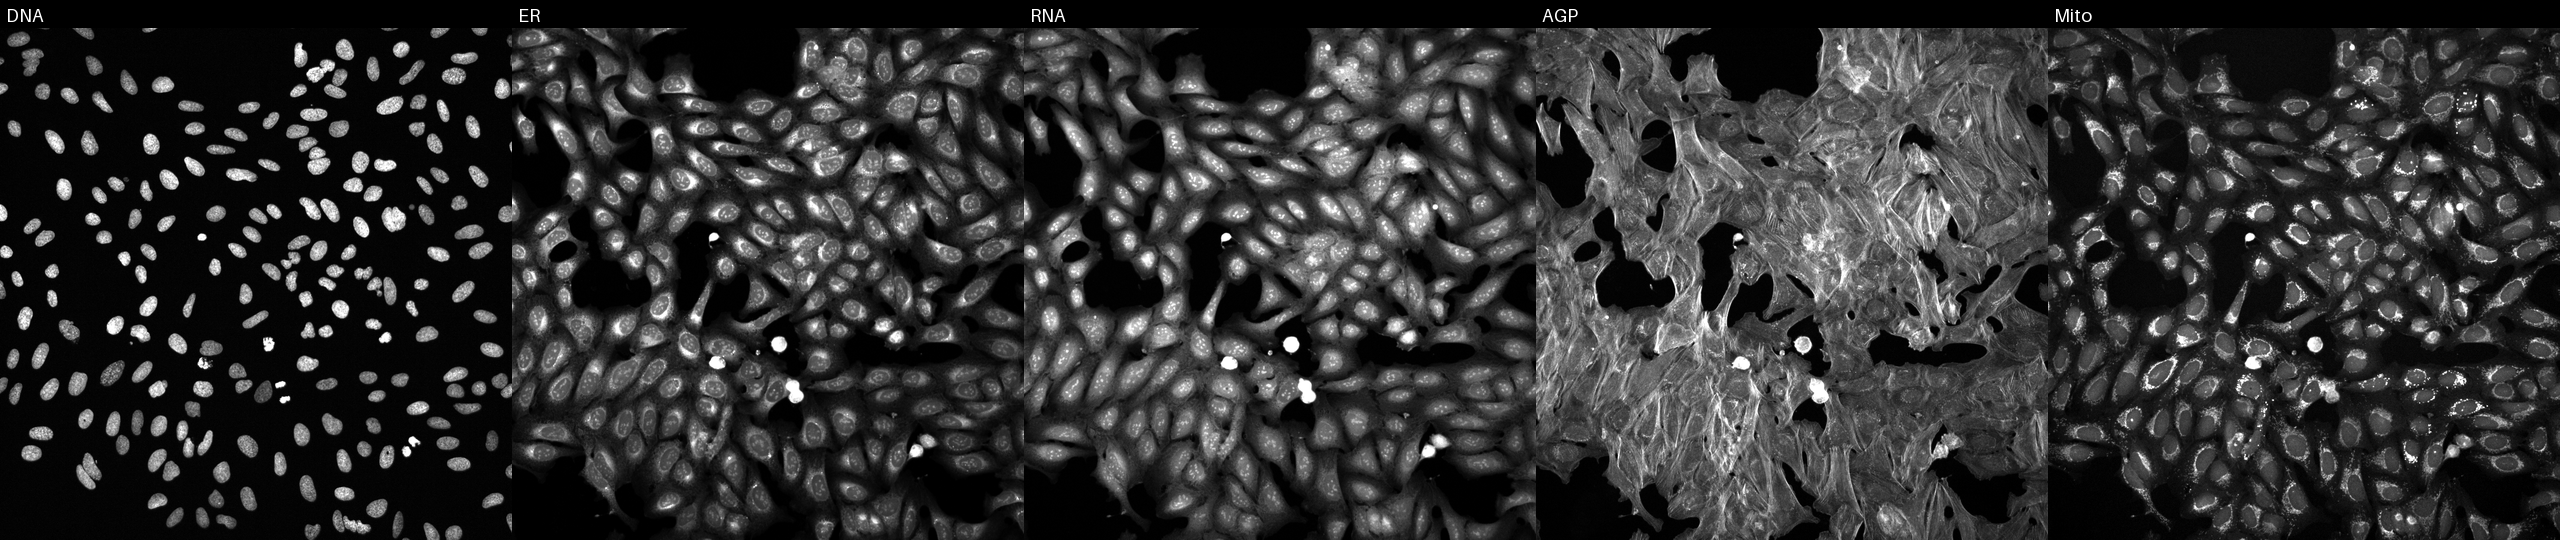
Five-channel Cell Painting image of U2OS cells perturbed with a small-molecule compound (InChIKey IIXWYSCJSQVBQM-UHFFFAOYSA-N) [SMILES: CC1Oc2cc(c[nH]c2=N)-c2c(nn(C)c2C#N)CN(C)C(=O)c2ccc(F)cc21] (JUMP id JCP2022_035351). Channels (left→right): DNA (nuclei); ER (endoplasmic reticulum); RNA (nucleoli and cytoplasmic RNA); AGP (actin cytoskeleton, Golgi, and plasma membrane); Mito (mitochondria).